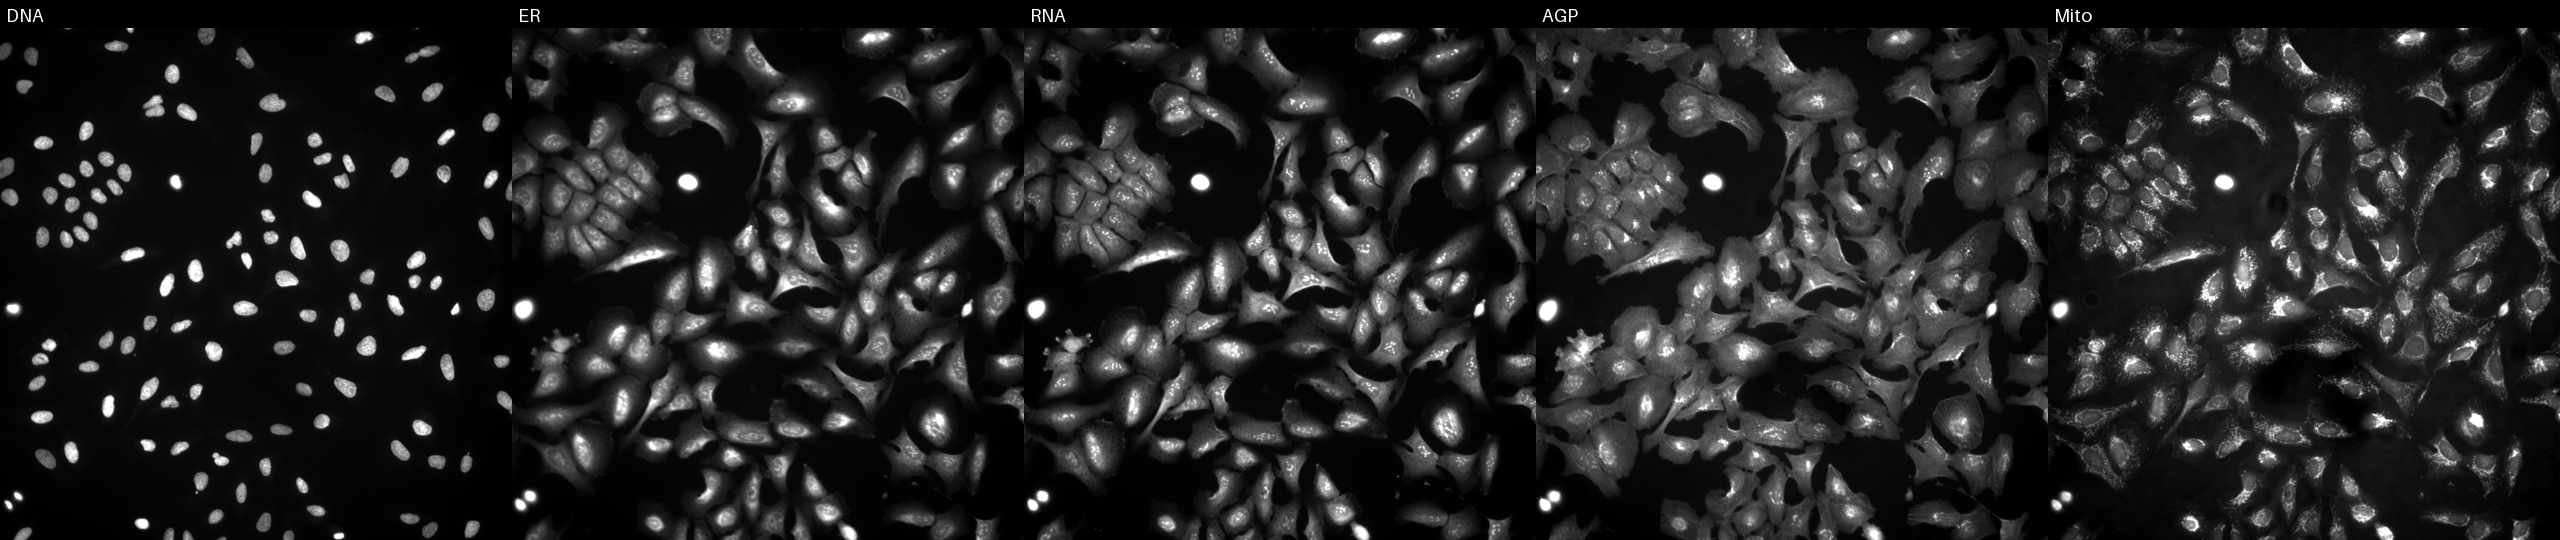
Five-channel Cell Painting image of U2OS cells overexpressing APOBEC3H via ORF transduction (JUMP id JCP2022_909094). The five panels, left to right, show DNA, ER, RNA, AGP, and Mito.